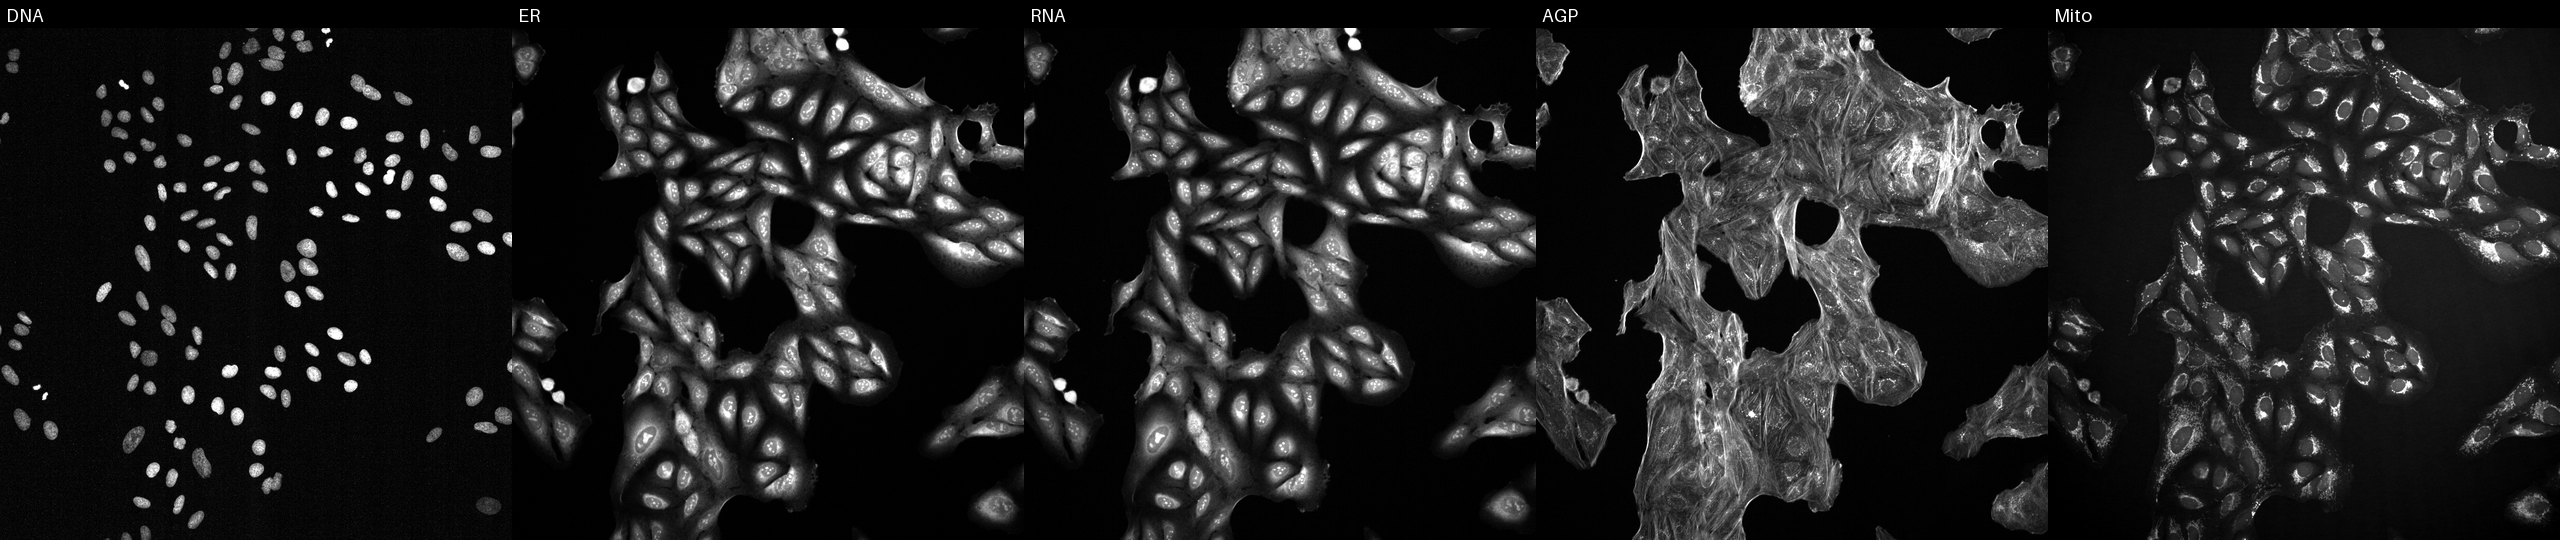
From left to right: DNA (nuclei); ER (endoplasmic reticulum); RNA (nucleoli and cytoplasmic RNA); AGP (actin cytoskeleton, Golgi, and plasma membrane); Mito (mitochondria). U2OS osteosarcoma cells exposed to DMSO alone as a negative control. Cell Painting assay, JUMP-CP dataset.